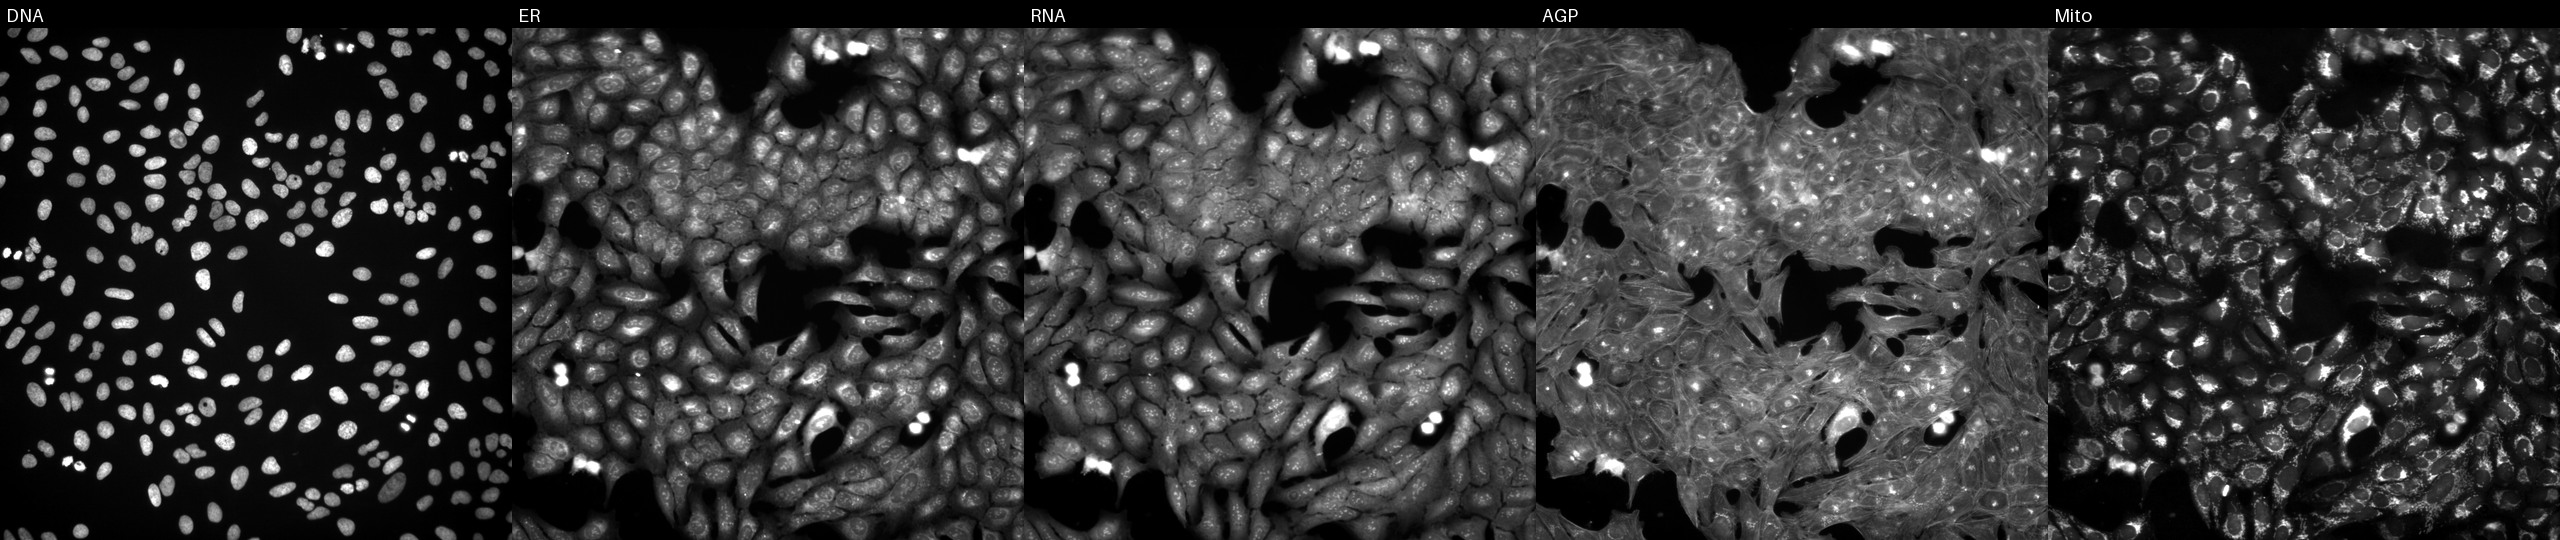
This image strip shows the five Cell Painting channels for a single field of U2OS cells treated with DMSO vehicle only (negative control). Channels (left→right): DNA (nuclei); ER (endoplasmic reticulum); RNA (nucleoli and cytoplasmic RNA); AGP (actin cytoskeleton, Golgi, and plasma membrane); Mito (mitochondria).